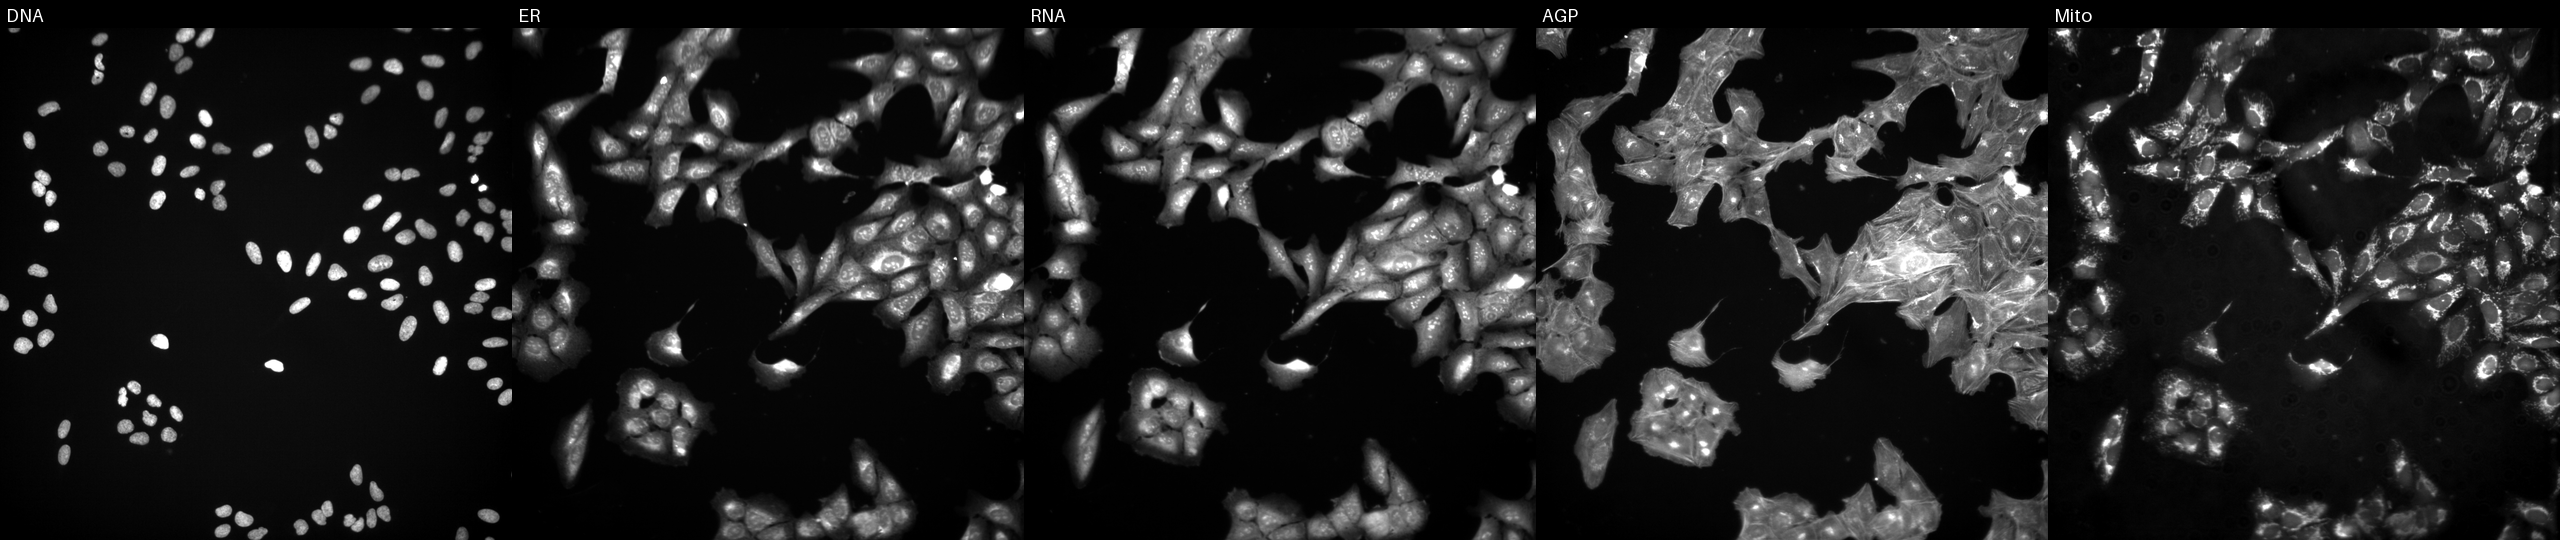
High-content fluorescence microscopy (Cell Painting). Cell line: U2OS. Perturbation: exposed to a small-molecule compound (InChIKey LEVWYRKDKASIDU-UHFFFAOYSA-N) (JUMP id JCP2022_048971). From left to right: DNA (nuclei); ER (endoplasmic reticulum); RNA (nucleoli and cytoplasmic RNA); AGP (actin cytoskeleton, Golgi, and plasma membrane); Mito (mitochondria). Source 3, plate JCPQC053, well A18.